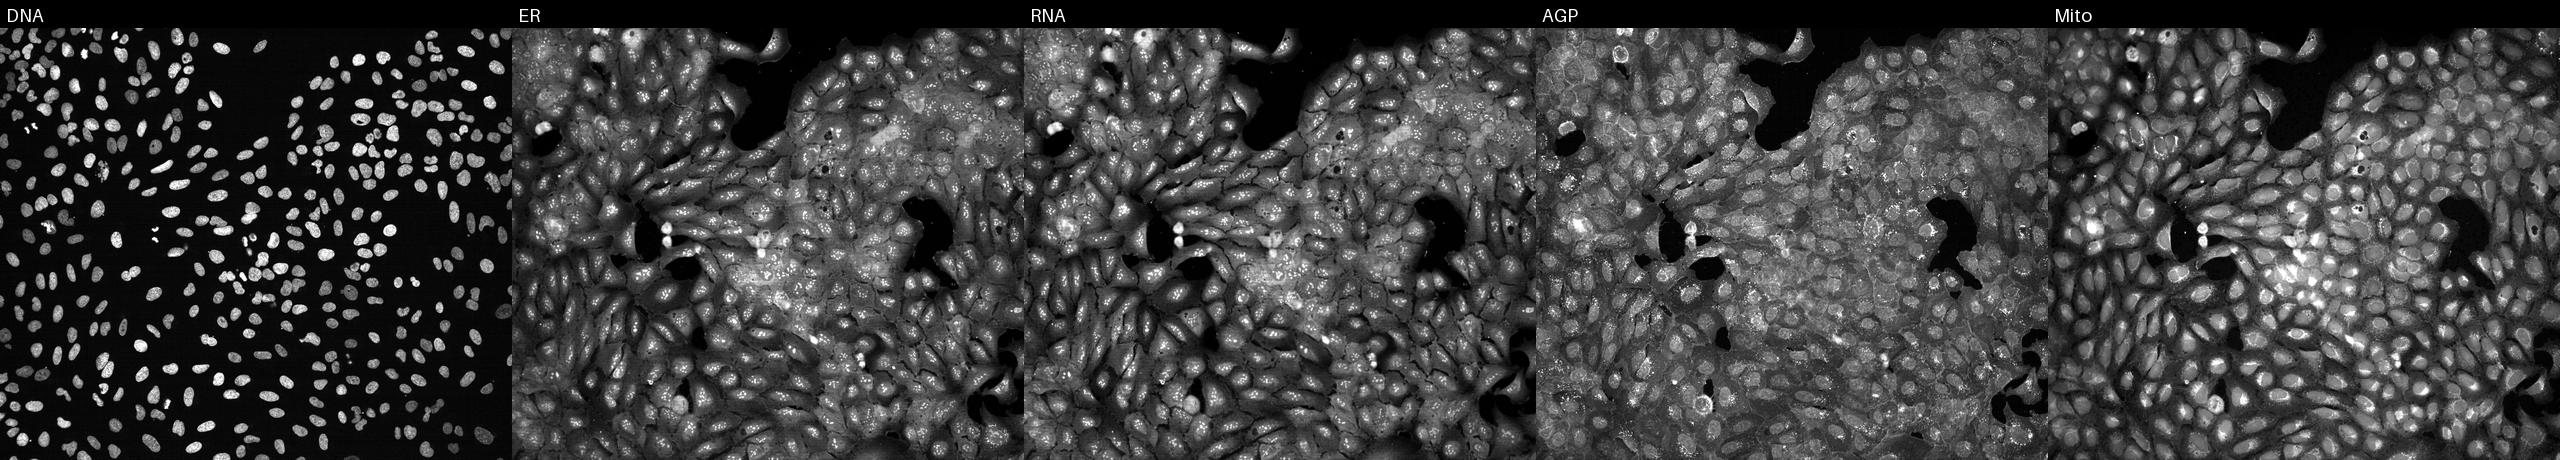
Five-channel Cell Painting image of U2OS cells with SLC22A23 knocked out by CRISPR. Panels show, left to right, DNA (nuclei); ER (endoplasmic reticulum); RNA (nucleoli and cytoplasmic RNA); AGP (actin cytoskeleton, Golgi, and plasma membrane); Mito (mitochondria).